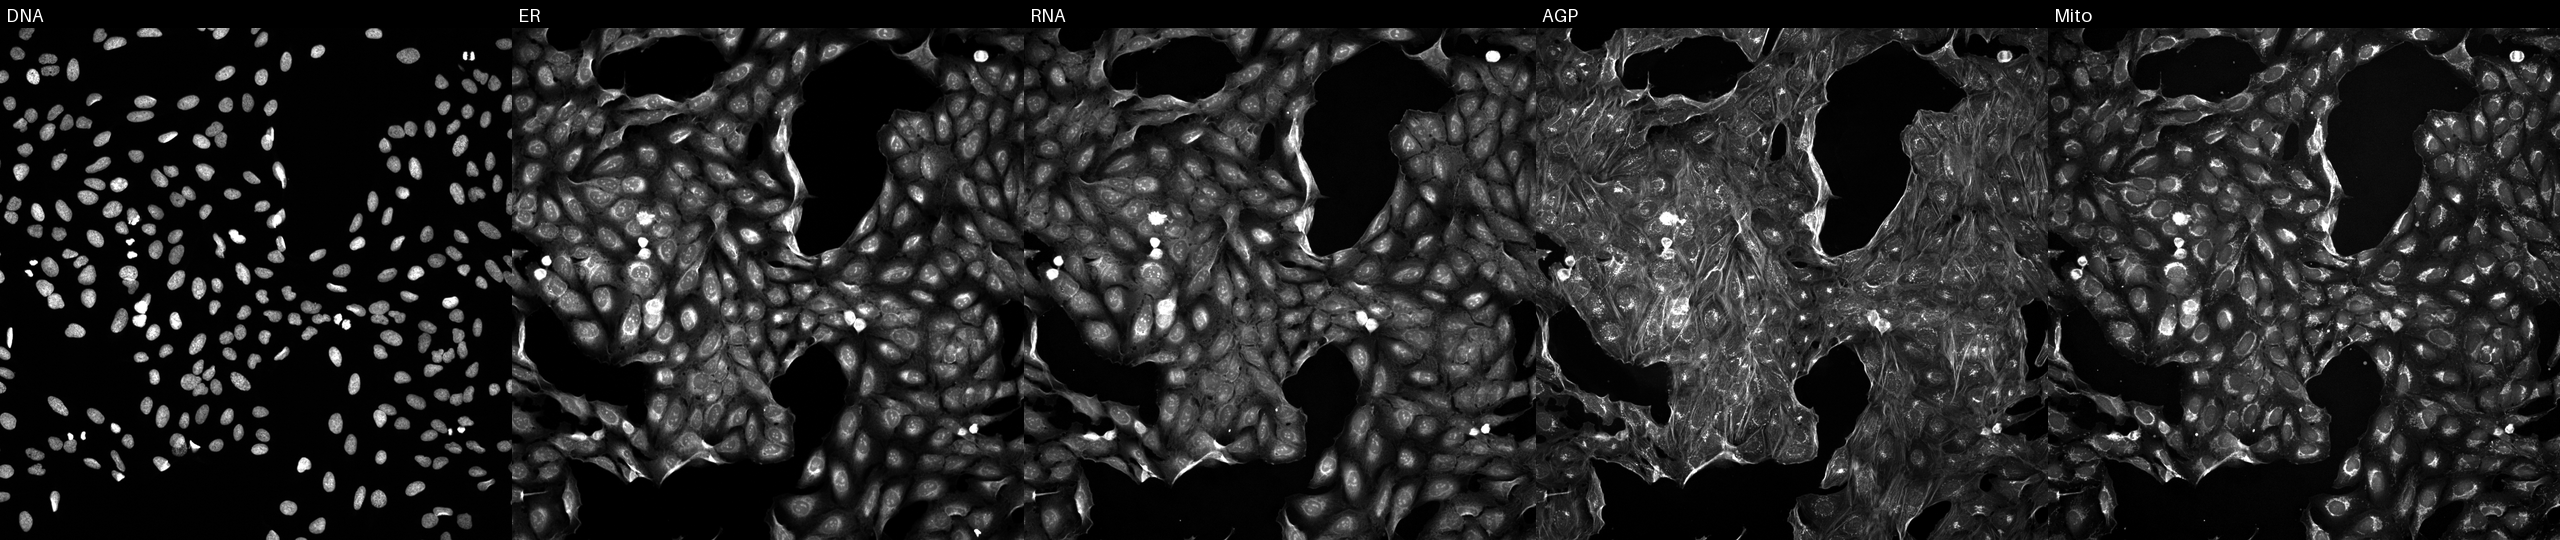
U2OS cells, Cell Painting assay, perturbed with a small-molecule compound (InChIKey VDQLKIBLTMPAHI-UHFFFAOYSA-N). Panels show, left to right, DNA, ER, RNA, AGP, and Mito. Each panel is percentile-stretched 16-bit fluorescence. Source 5, plate ACPJUM051, well B03.